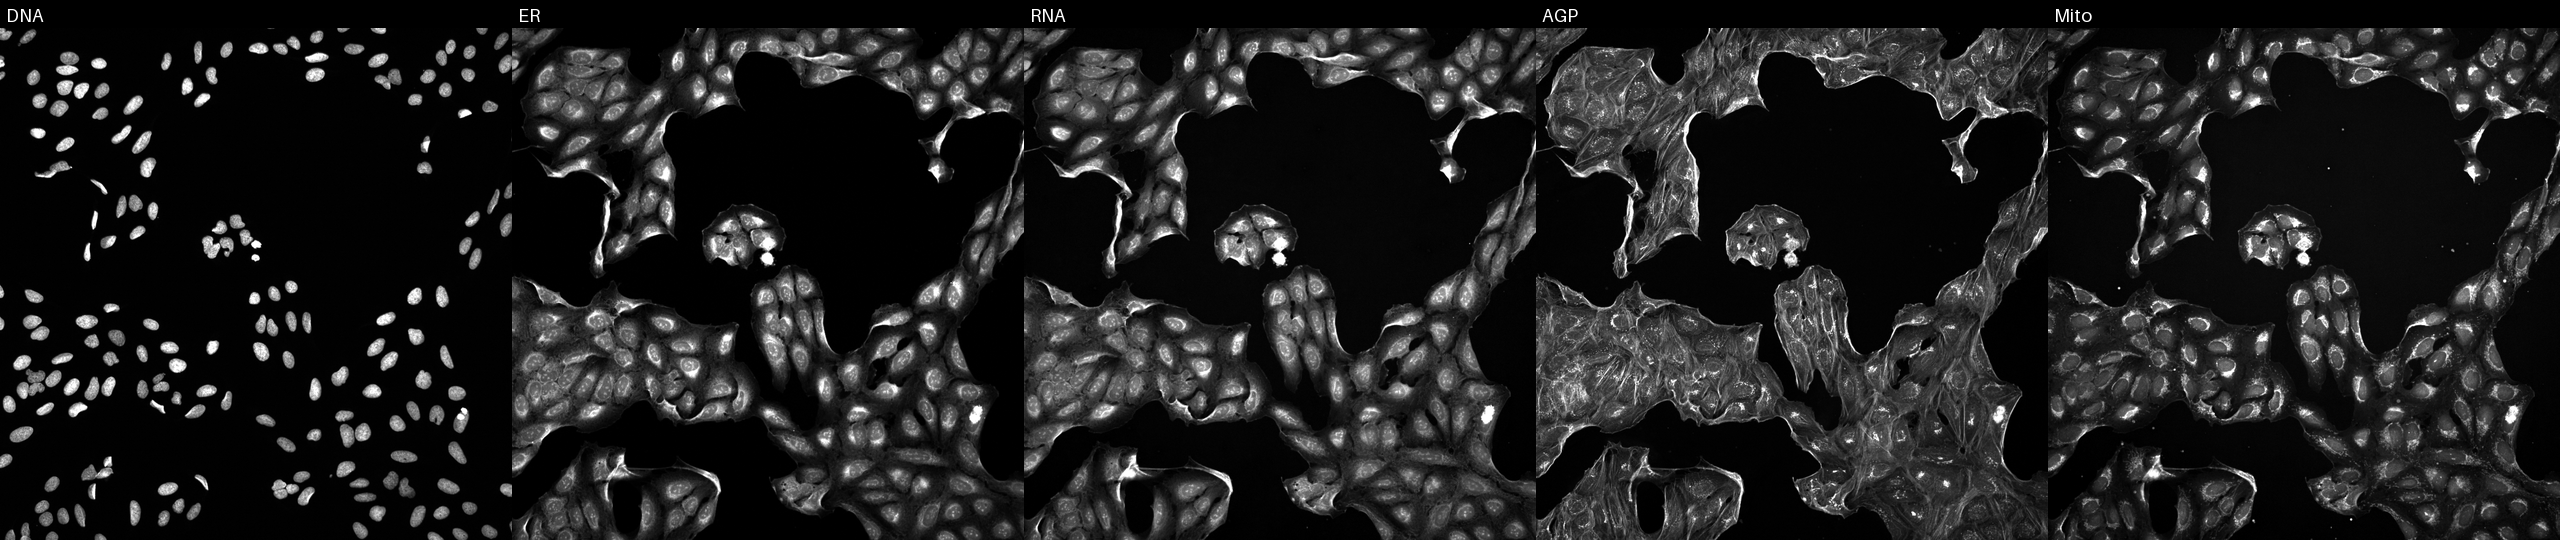
JUMP Cell Painting — TARGET2 plate. U2OS cells exposed to a small-molecule compound [SMILES: CS(=O)(=O)Nc1ccc(-c2coc3cc(OCc4cccc(C(=O)O)c4)ccc3c2=O)cc1] (JUMP id JCP2022_111730). Channels (left→right): DNA (nuclei); ER (endoplasmic reticulum); RNA (nucleoli and cytoplasmic RNA); AGP (actin cytoskeleton, Golgi, and plasma membrane); Mito (mitochondria).